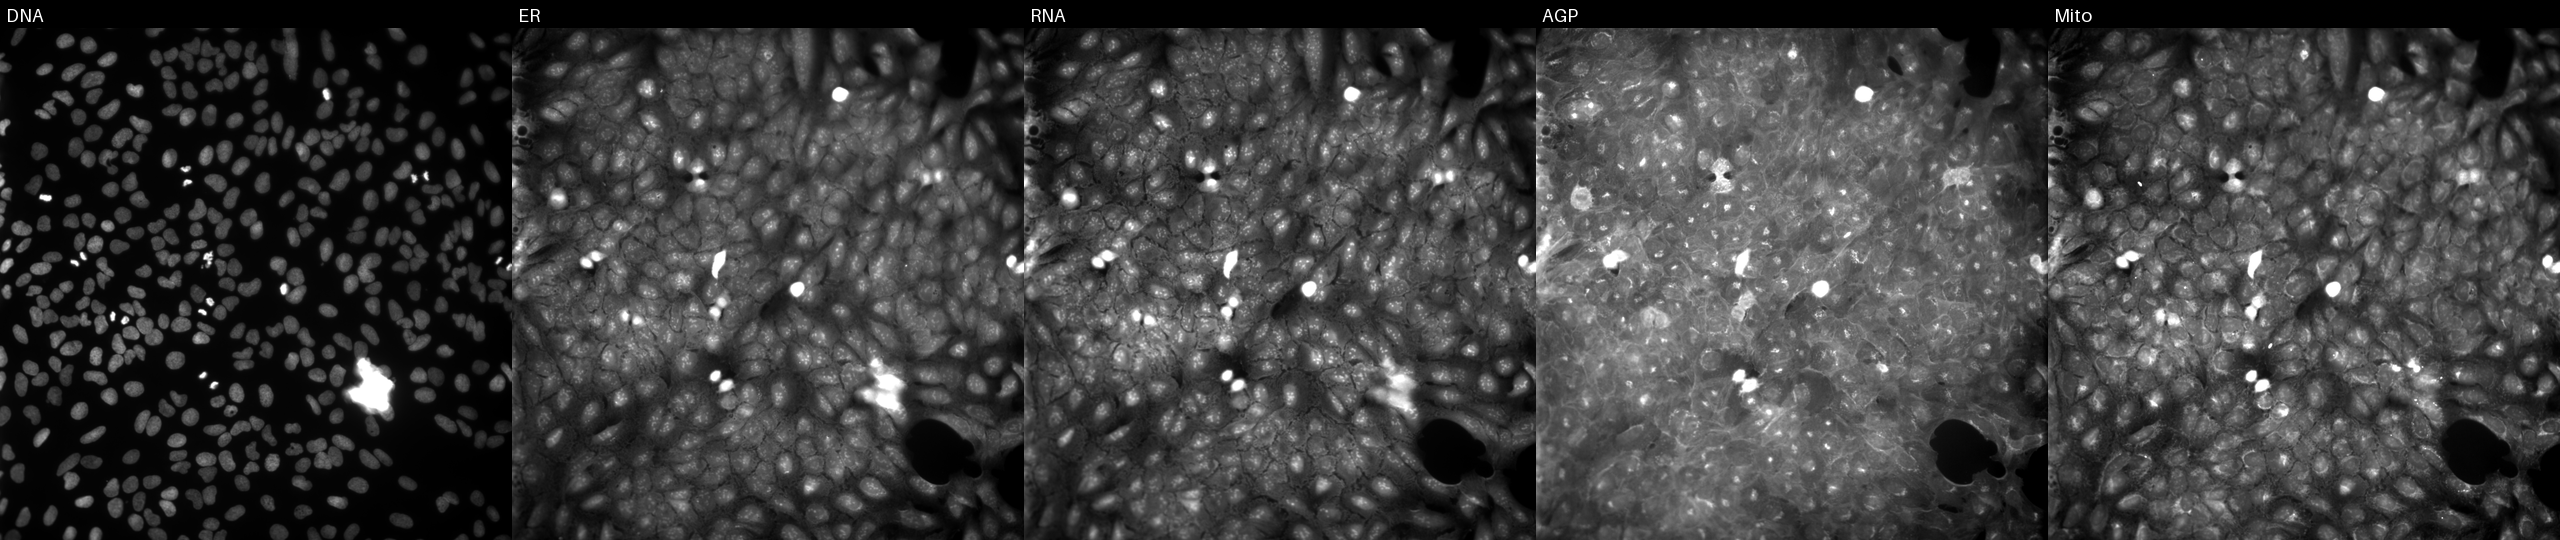
JUMP Cell Painting — COMPOUND plate. U2OS cells exposed to a small-molecule compound. The five panels, left to right, show Hoechst 33342, concanavalin A, SYTO 14, phalloidin and WGA, MitoTracker. Source 9, plate GR00003381, well Z09.